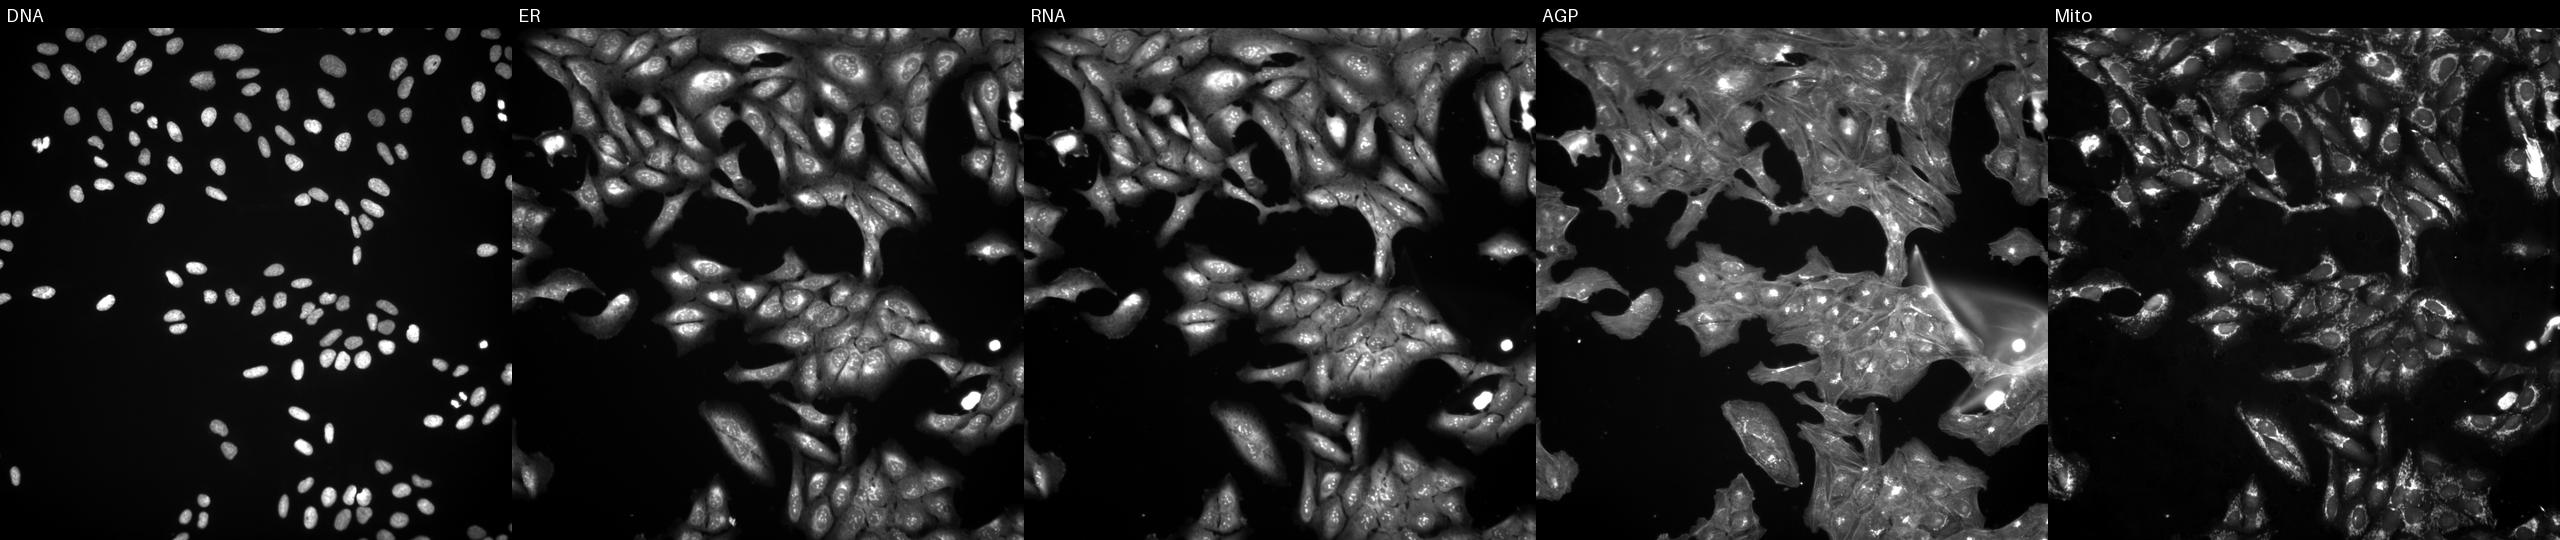
Five-channel Cell Painting image of U2OS cells perturbed with a small-molecule compound (InChIKey CXUCKELNYMZTRT-UHFFFAOYSA-N) (JUMP id JCP2022_014114). From left to right: DNA, ER, RNA, AGP, and Mito.